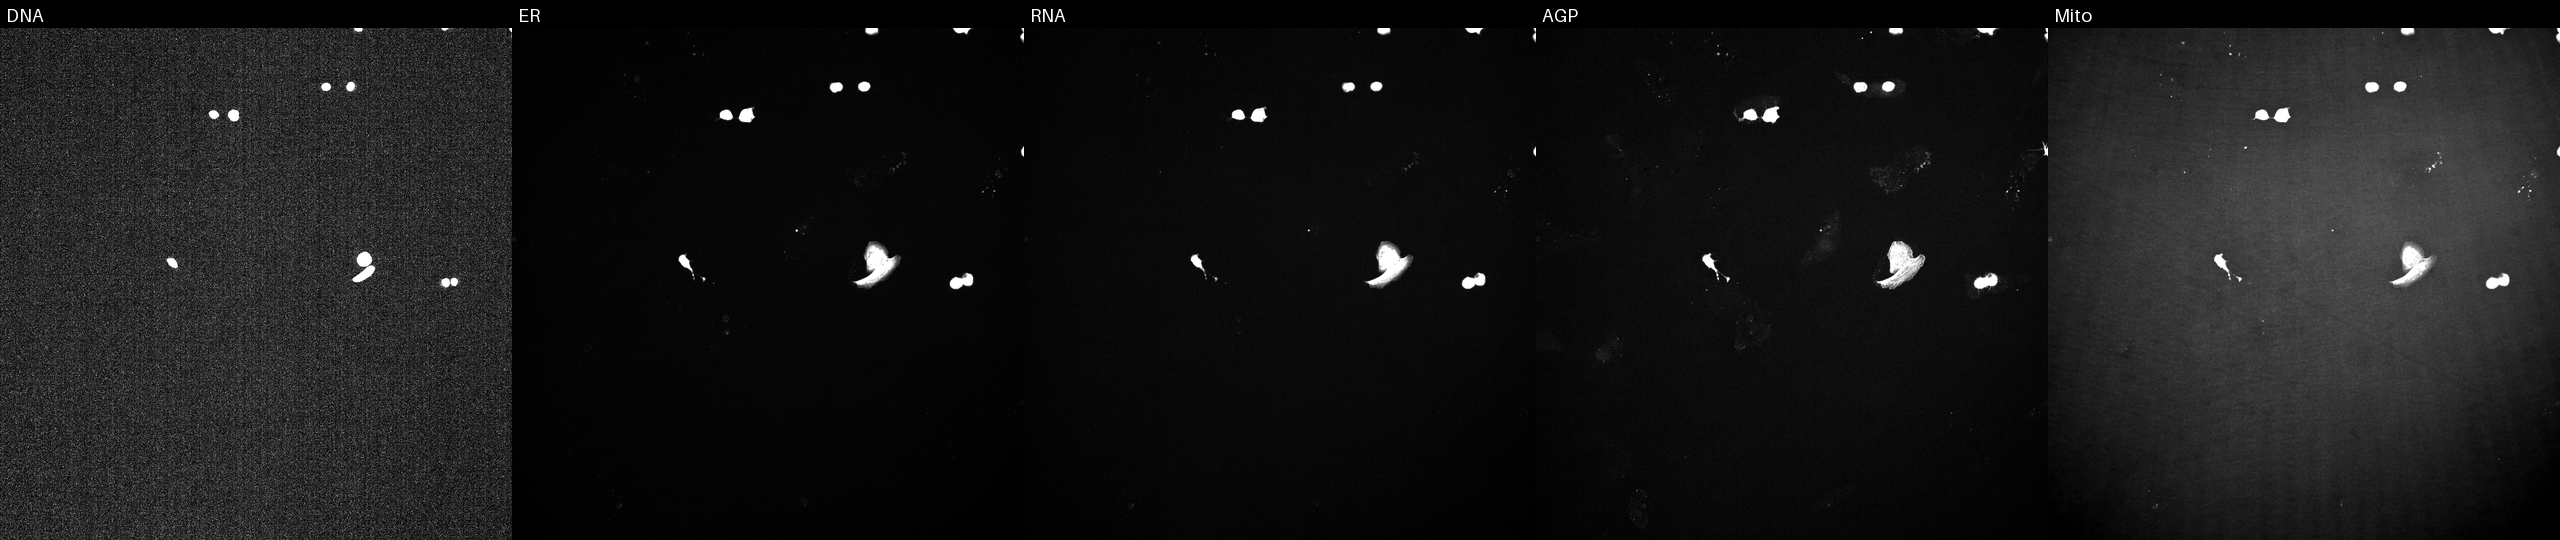
U2OS cells, Cell Painting assay, perturbed with a small-molecule compound (InChIKey NQQBNZBOOHHVQP-UHFFFAOYSA-N). From left to right: DNA (nuclei); ER (endoplasmic reticulum); RNA (nucleoli and cytoplasmic RNA); AGP (actin cytoskeleton, Golgi, and plasma membrane); Mito (mitochondria). Each panel is percentile-stretched 16-bit fluorescence. Source 2, plate 1053600674, well F16.